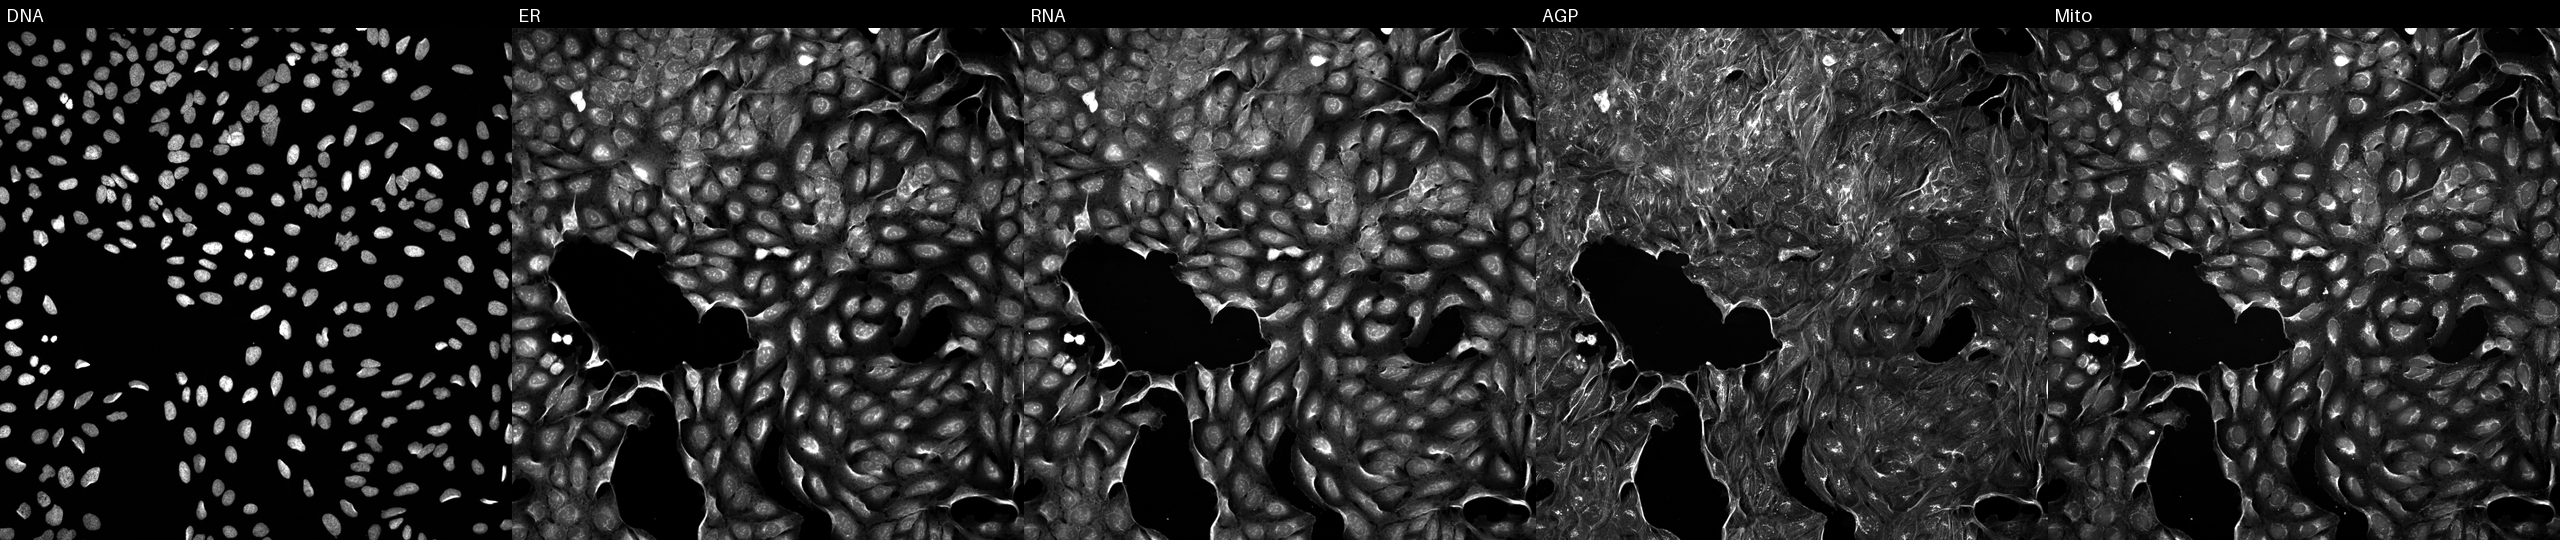
JUMP Cell Painting — COMPOUND plate. U2OS cells exposed to a small-molecule compound. Panels show, left to right, Hoechst 33342, concanavalin A, SYTO 14, phalloidin and WGA, MitoTracker. Source 5, plate APTJUM106, well O06.